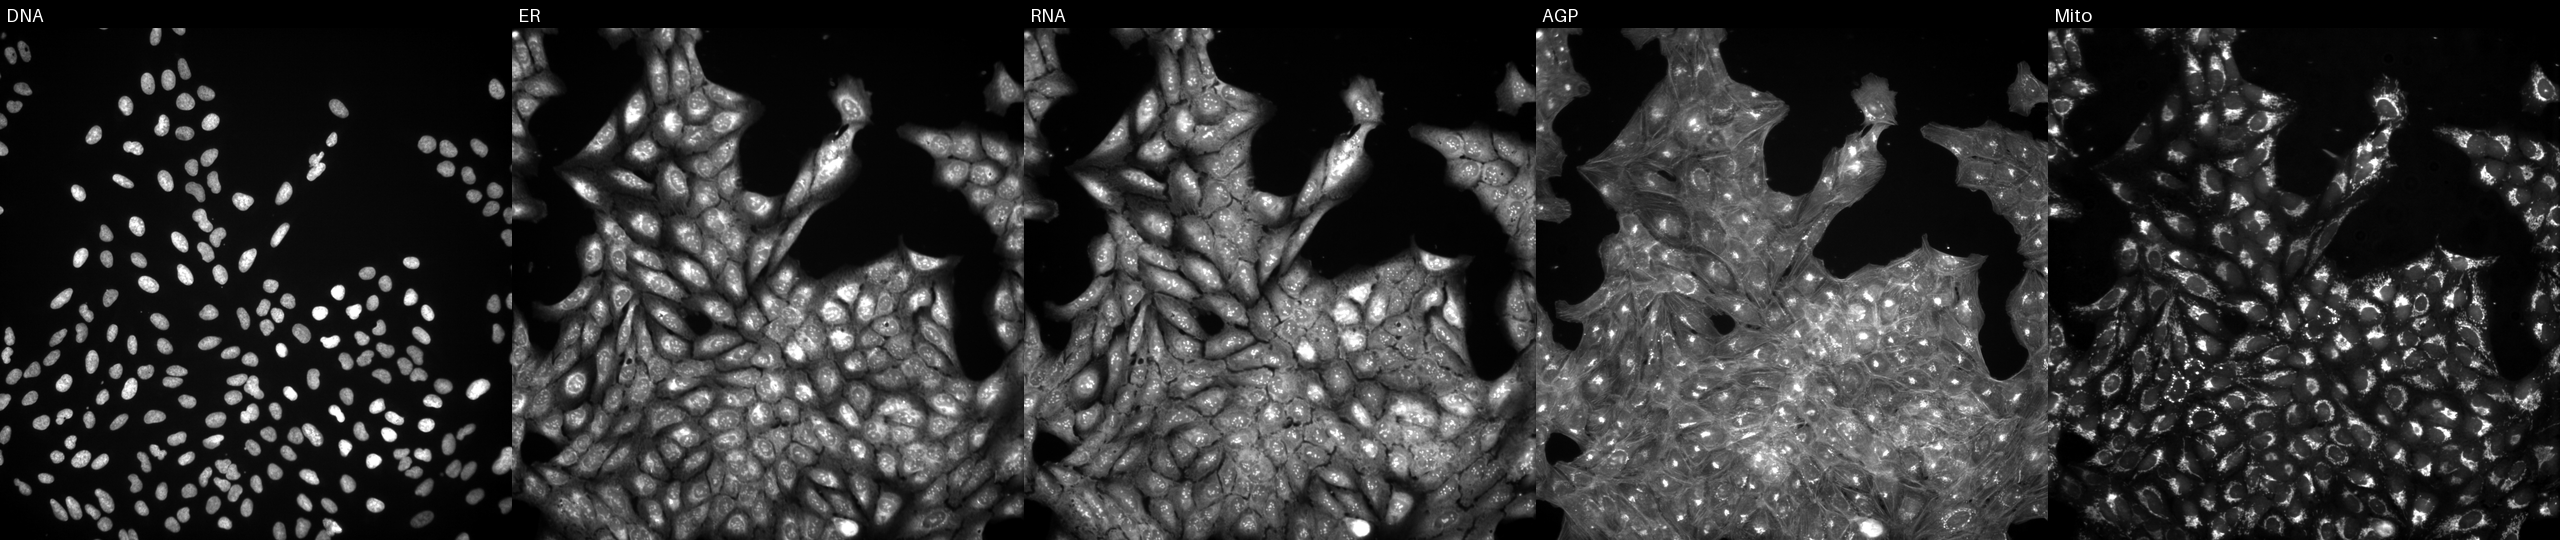
Five-channel Cell Painting image of U2OS cells perturbed with a small-molecule compound (InChIKey ZRALSGWEFCBTJO-UHFFFAOYSA-N) (JUMP id JCP2022_115134). From left to right: DNA (nuclei); ER (endoplasmic reticulum); RNA (nucleoli and cytoplasmic RNA); AGP (actin cytoskeleton, Golgi, and plasma membrane); Mito (mitochondria).